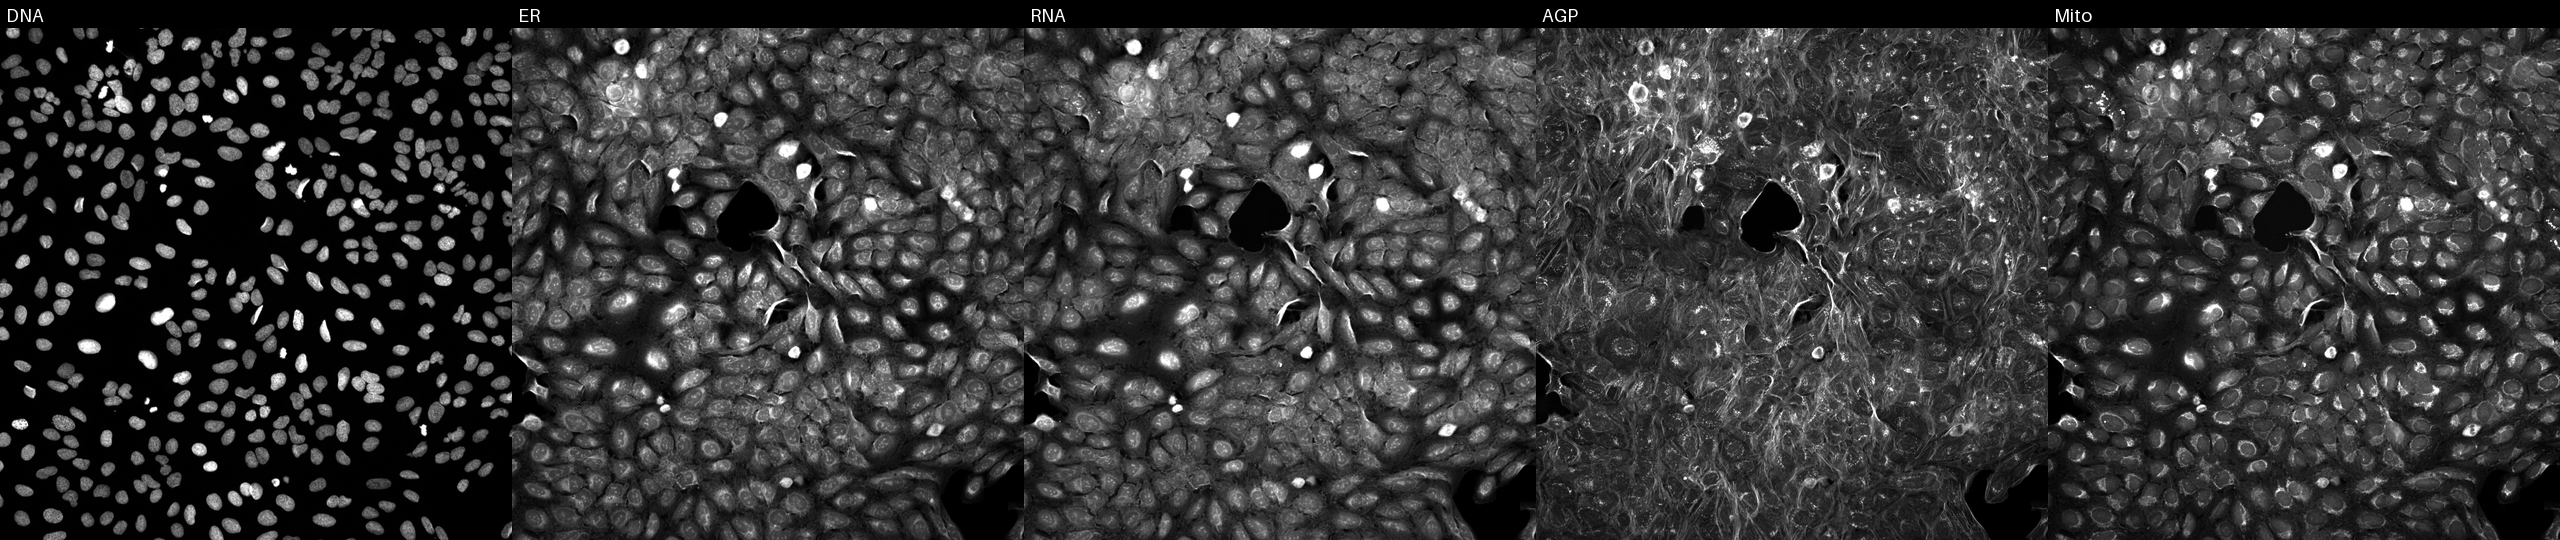
JUMP Cell Painting — TARGET2 plate. U2OS cells exposed to a small-molecule compound (InChIKey ZESFDAKNYJQYKO-UHFFFAOYSA-N) [SMILES: N#Cc1ccc(-c2ccc(S(=O)(=O)N=c3cccc(N)[nH]3)cc2)cc1] (JUMP id JCP2022_112828). The five panels, left to right, show DNA, ER, RNA, AGP, and Mito. Source 5, plate ACPJUM012, well P15.